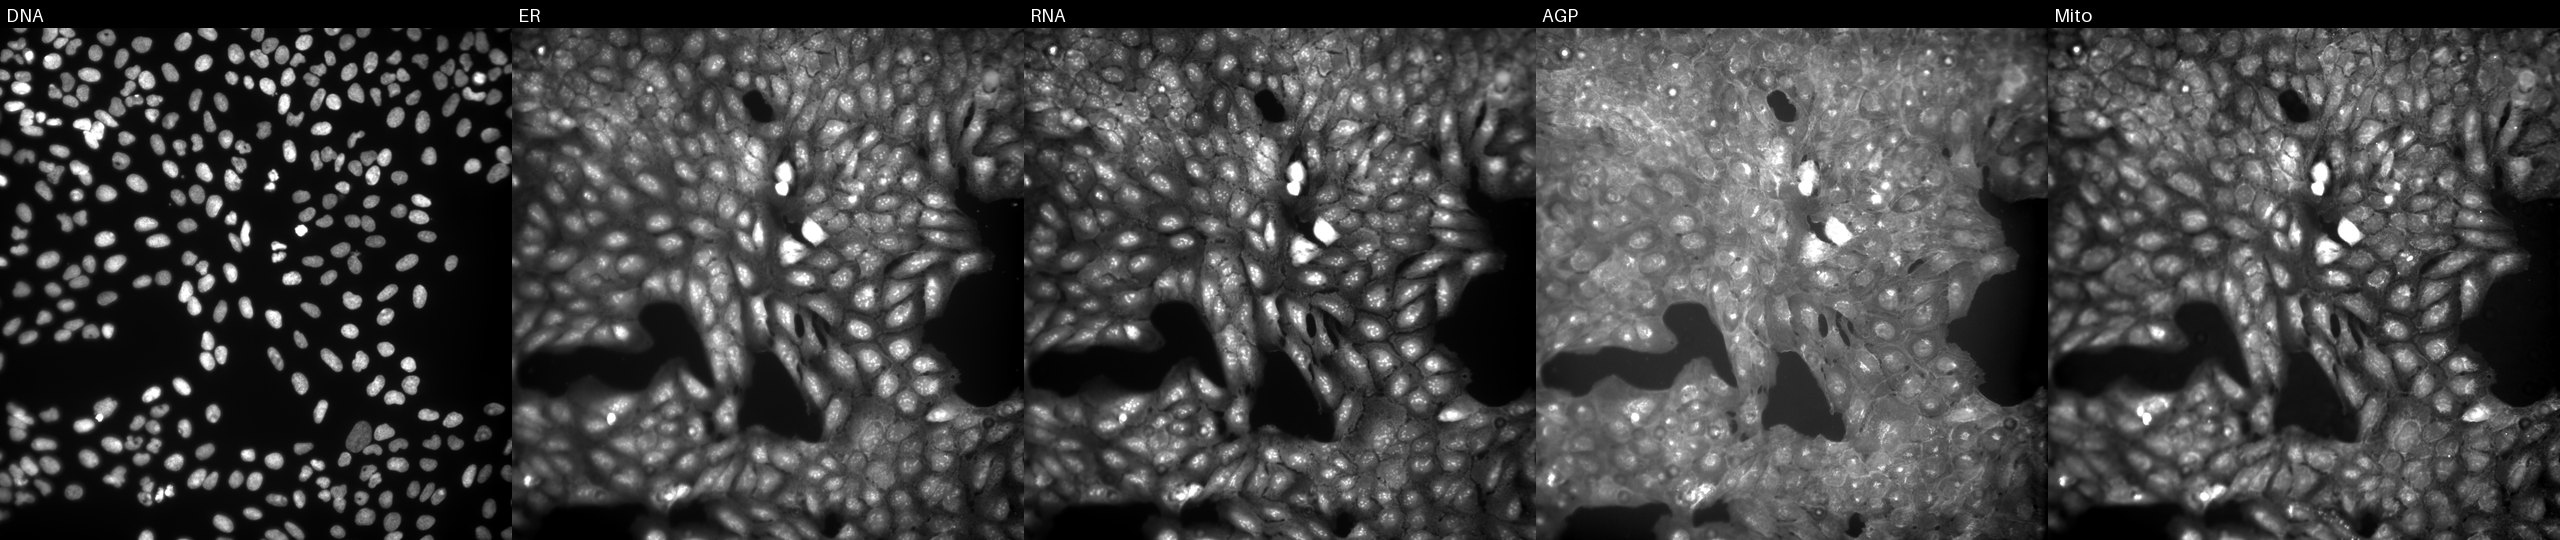
This image strip shows the five Cell Painting channels for a single field of U2OS cells treated with a small-molecule compound (InChIKey NPOZQZFWCWCTDP-UHFFFAOYSA-N) (JUMP id JCP2022_060545). Channels (left→right): DNA, ER, RNA, AGP, and Mito.